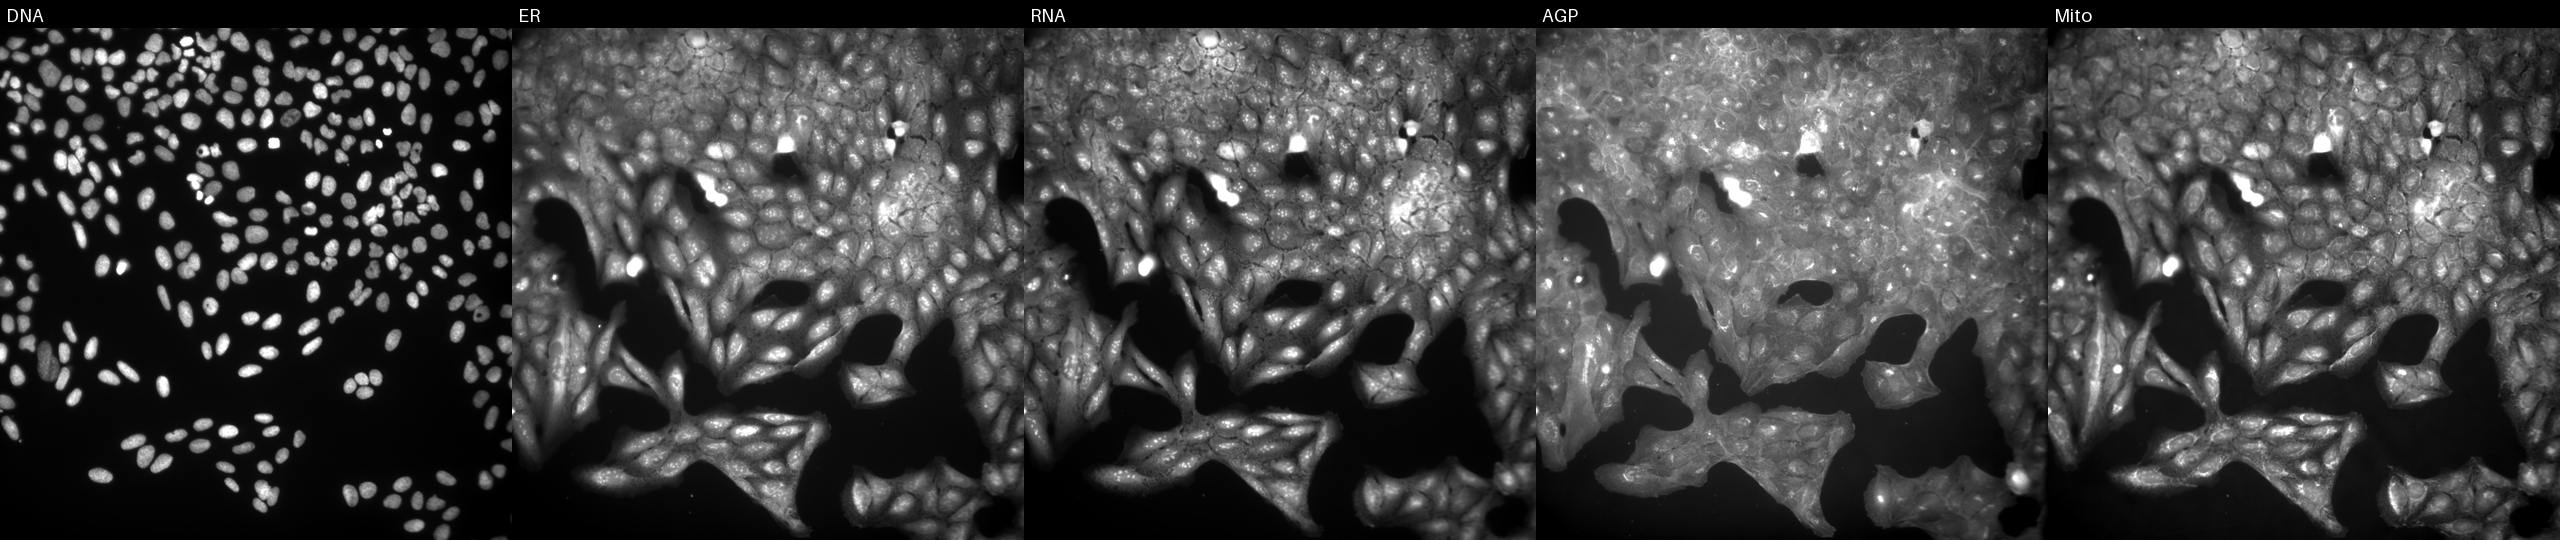
High-content fluorescence microscopy (Cell Painting). Cell line: U2OS. Perturbation: perturbed with a small-molecule compound (InChIKey WYOAJTDSENSNDV-UHFFFAOYSA-N). Panels show, left to right, DNA (nuclei); ER (endoplasmic reticulum); RNA (nucleoli and cytoplasmic RNA); AGP (actin cytoskeleton, Golgi, and plasma membrane); Mito (mitochondria).